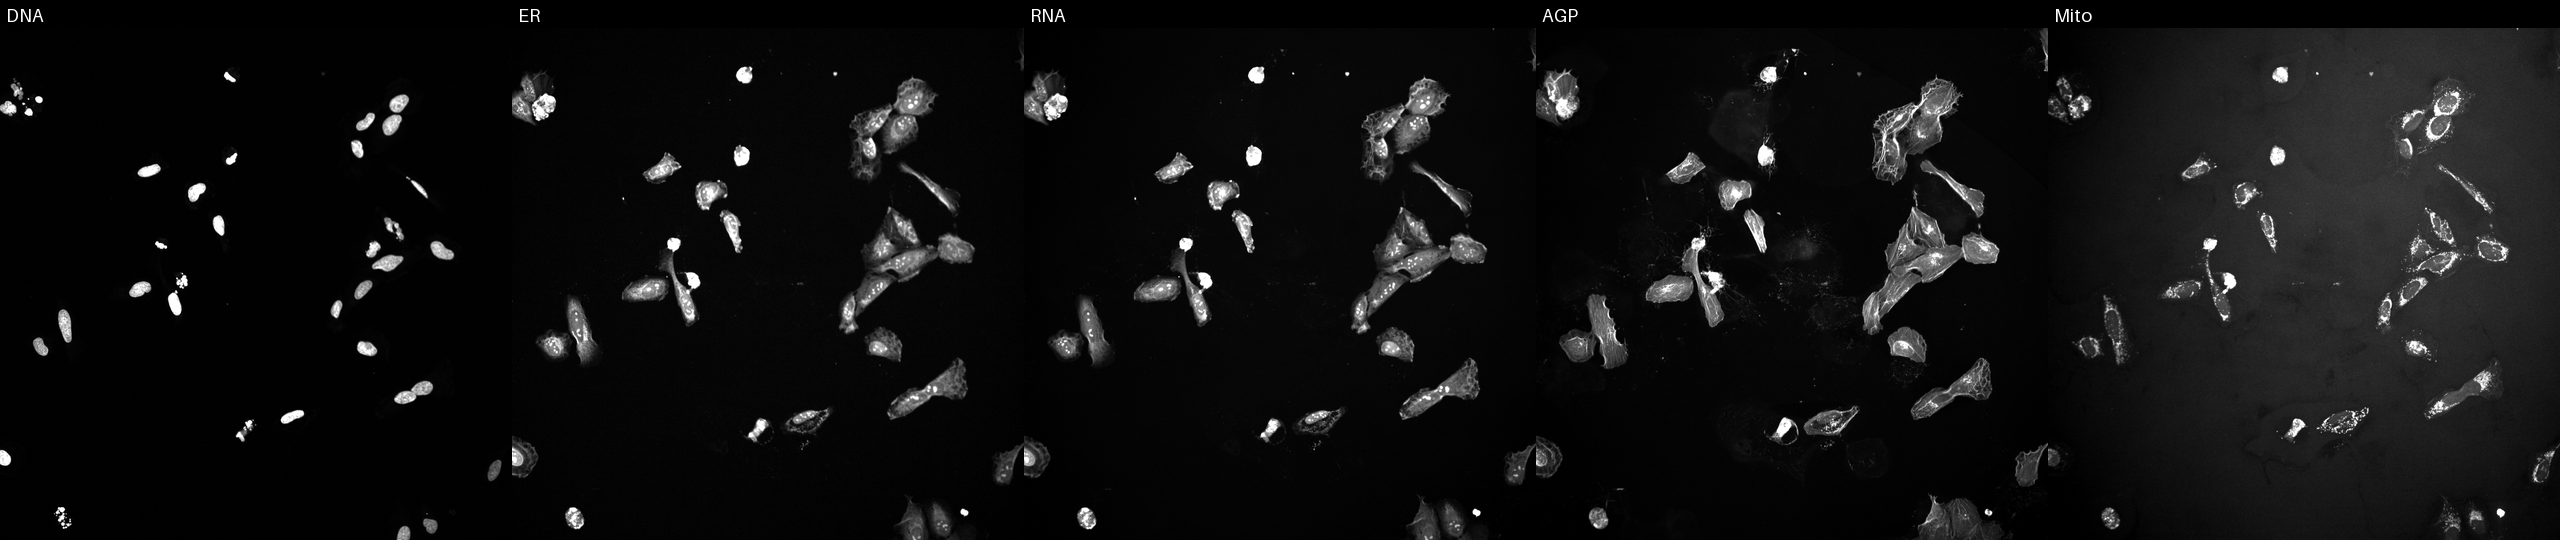
JUMP Cell Painting — COMPOUND plate. U2OS cells exposed to the positive-control compound TC-S-7004. From left to right: DNA, ER, RNA, AGP, and Mito. Source 10, plate Dest210531-152149, well L24.